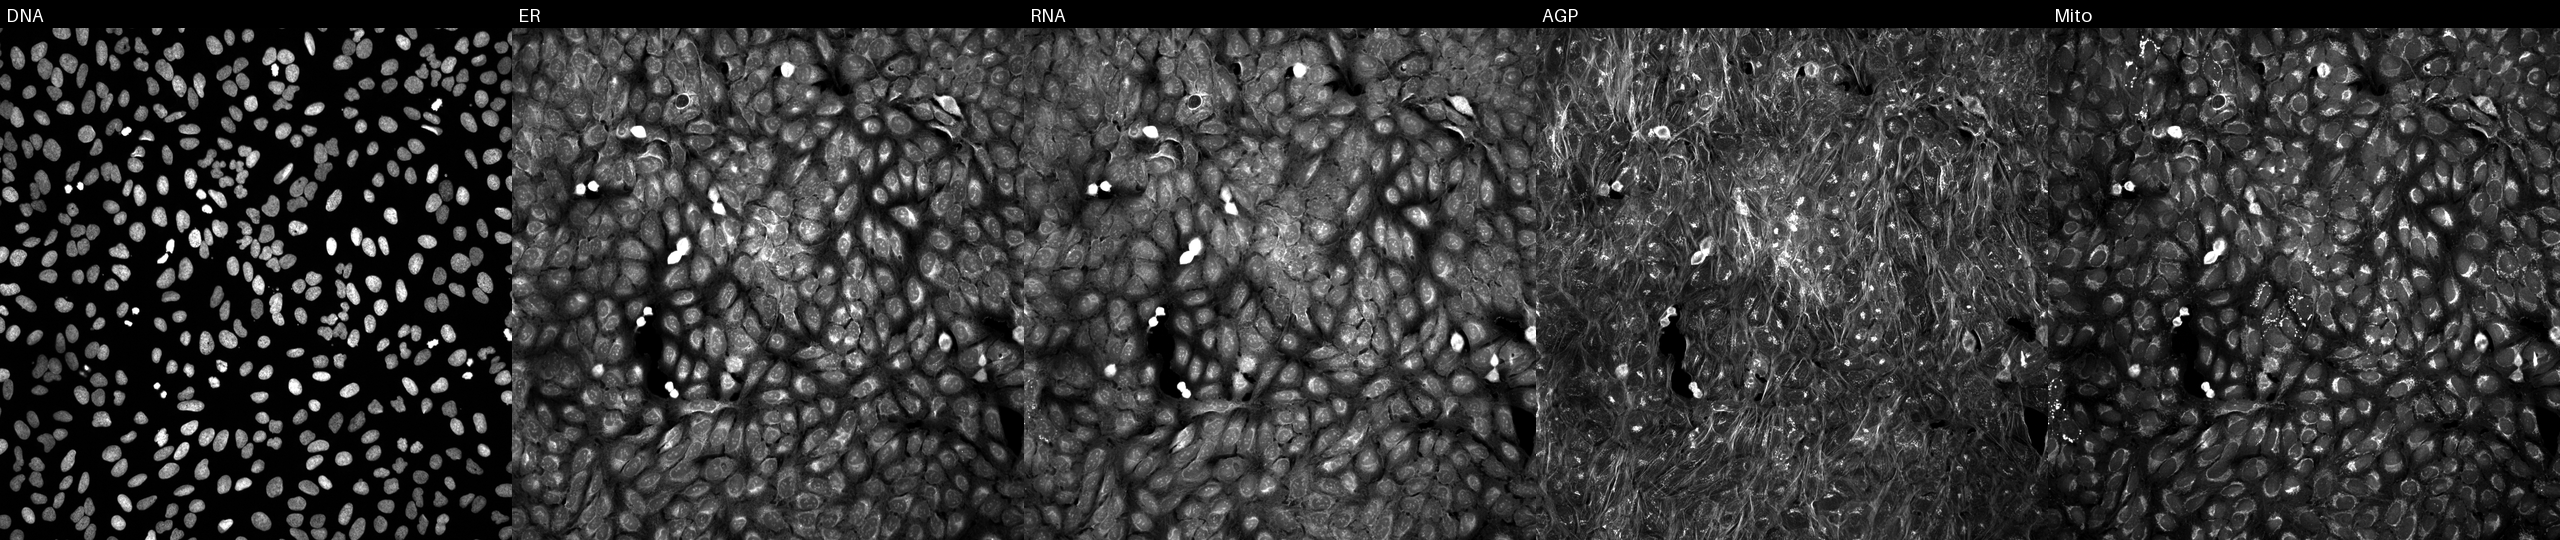
The five panels, left to right, show DNA (nuclei); ER (endoplasmic reticulum); RNA (nucleoli and cytoplasmic RNA); AGP (actin cytoskeleton, Golgi, and plasma membrane); Mito (mitochondria). U2OS osteosarcoma cells exposed to DMSO alone as a negative control. Cell Painting assay, JUMP-CP dataset.